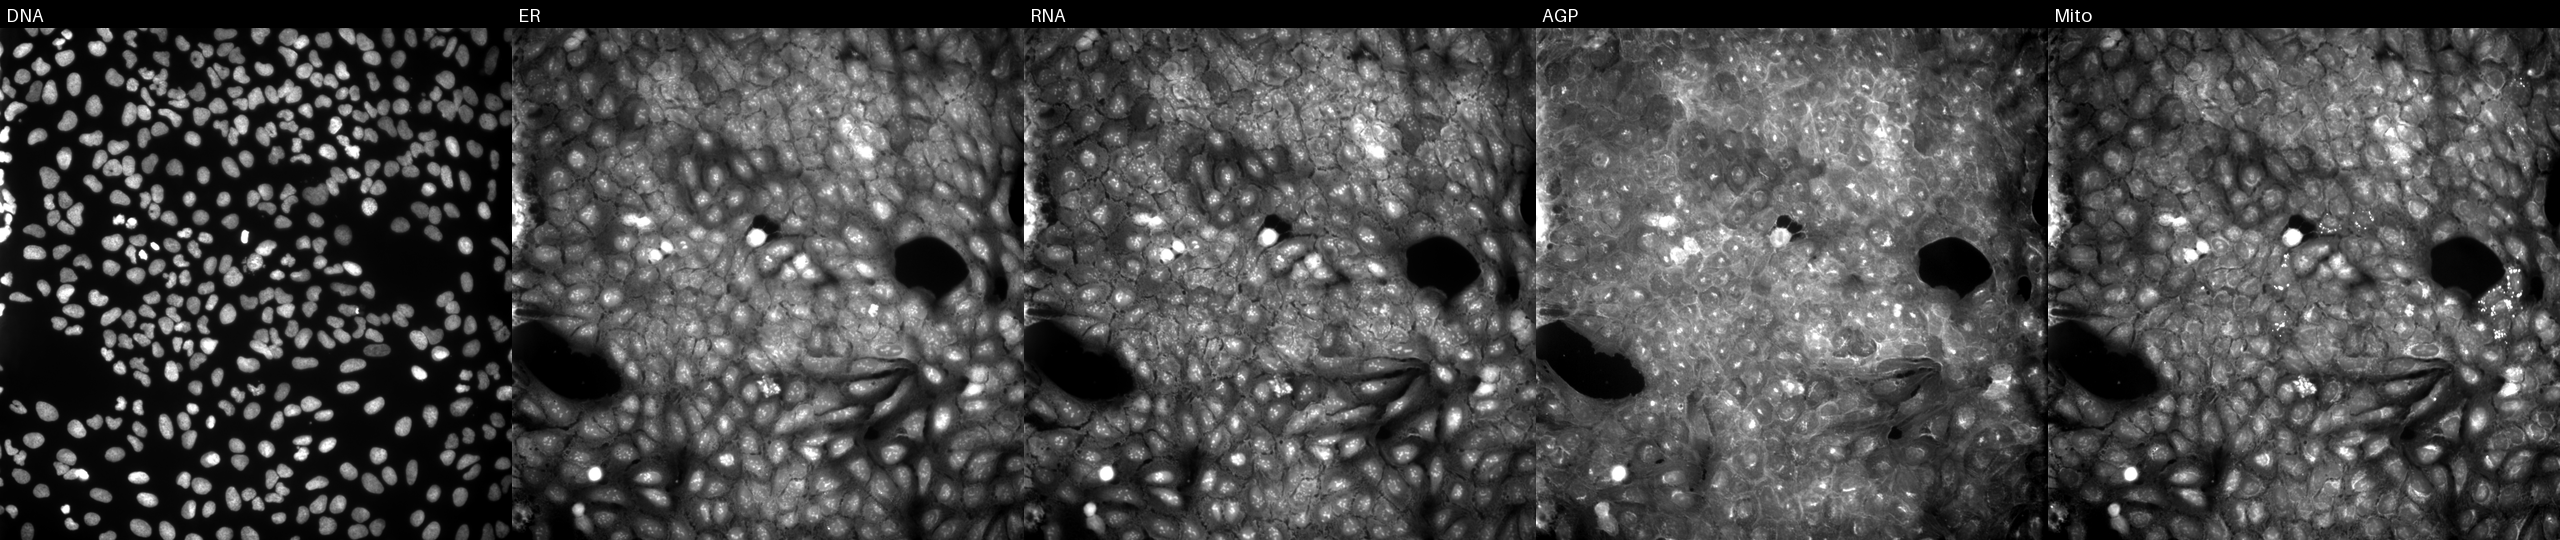
U2OS cells, Cell Painting assay, treated with a small-molecule compound (InChIKey PVMXHPSIERCULV-UHFFFAOYSA-N) [SMILES: CC(=O)CC1(O)C(=O)N(Cc2ccccc2)c2ccccc21] (JUMP id JCP2022_071219). Channels (left→right): DNA, ER, RNA, AGP, and Mito. Each panel is percentile-stretched 16-bit fluorescence.